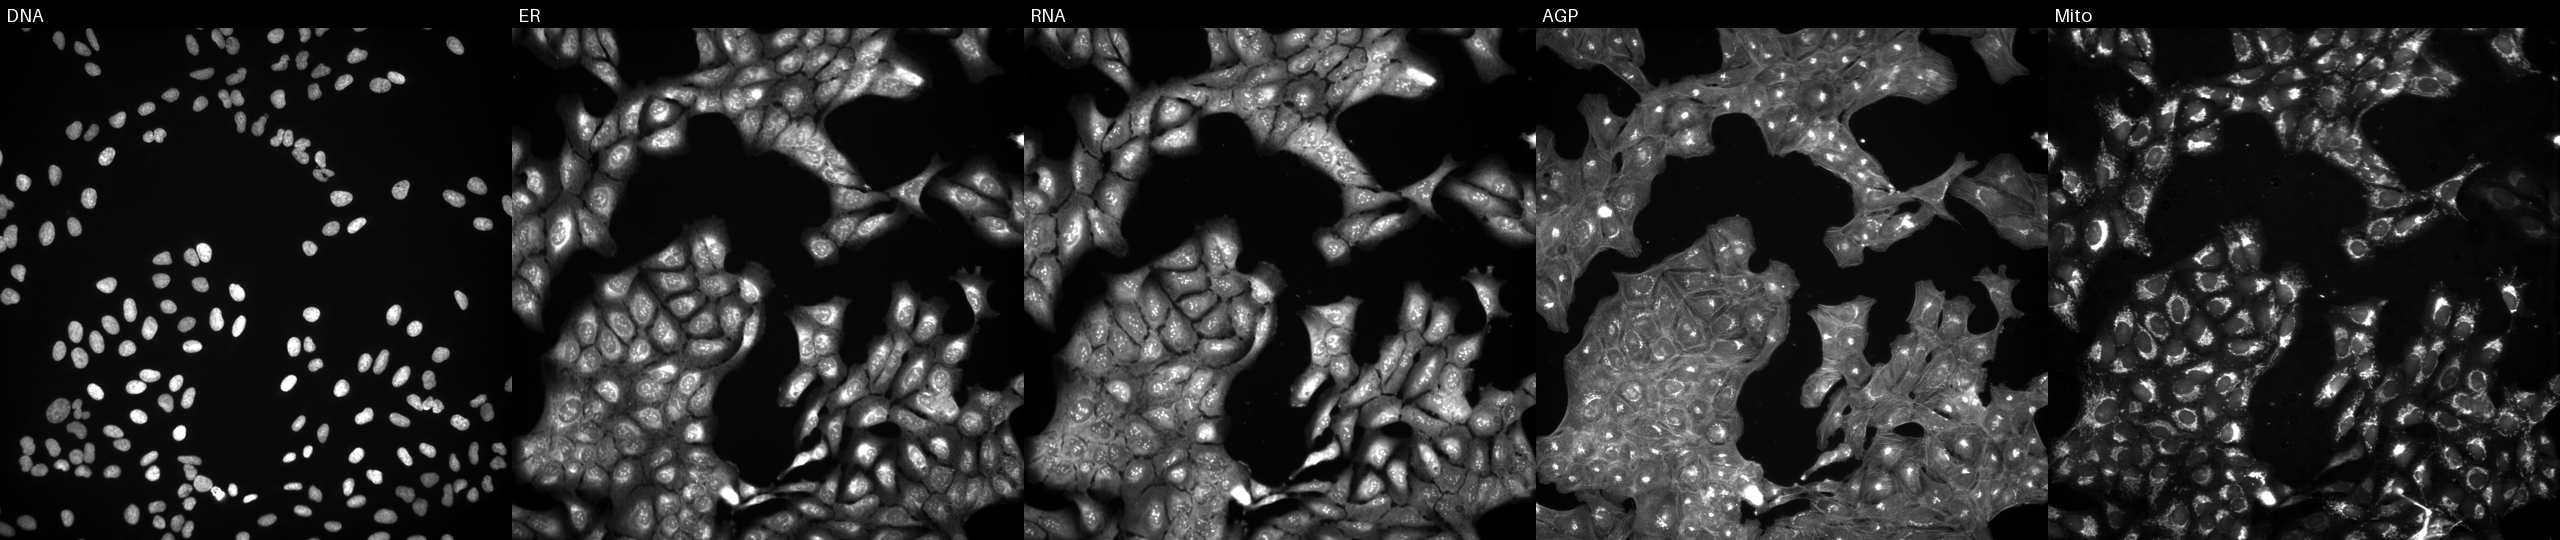
This image strip shows the five Cell Painting channels for a single field of U2OS cells exposed to DMSO alone as a negative control (JUMP id JCP2022_033924). From left to right: Hoechst 33342, concanavalin A, SYTO 14, phalloidin and WGA, MitoTracker. Source 3, plate JCPQC052, well H18.